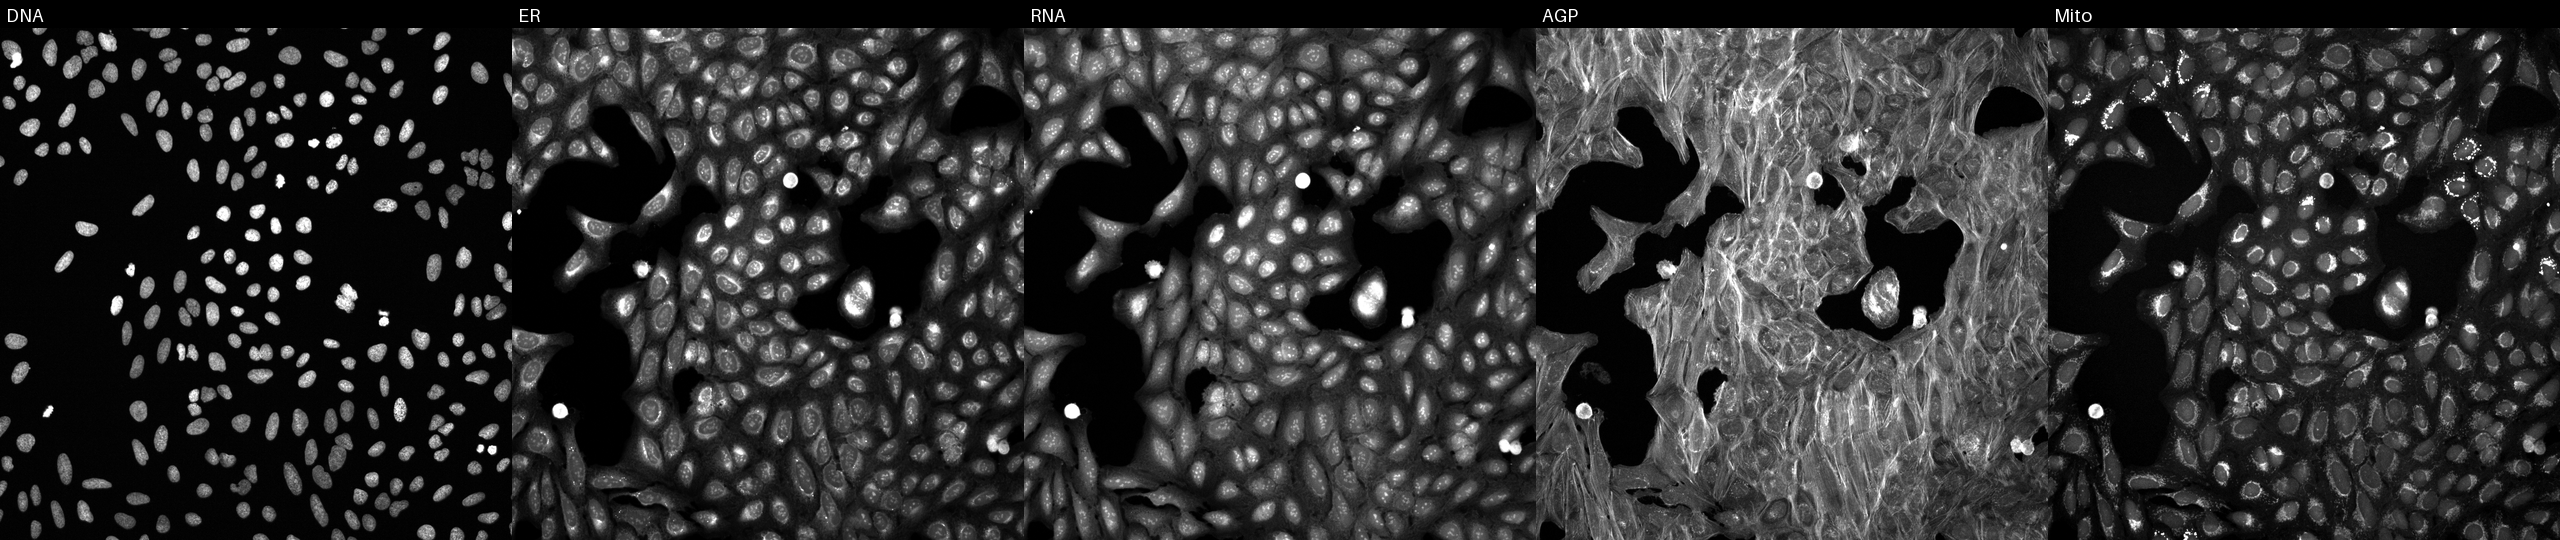
This image strip shows the five Cell Painting channels for a single field of U2OS cells perturbed with a small-molecule compound (JUMP id JCP2022_032357). The five panels, left to right, show Hoechst 33342, concanavalin A, SYTO 14, phalloidin and WGA, MitoTracker.